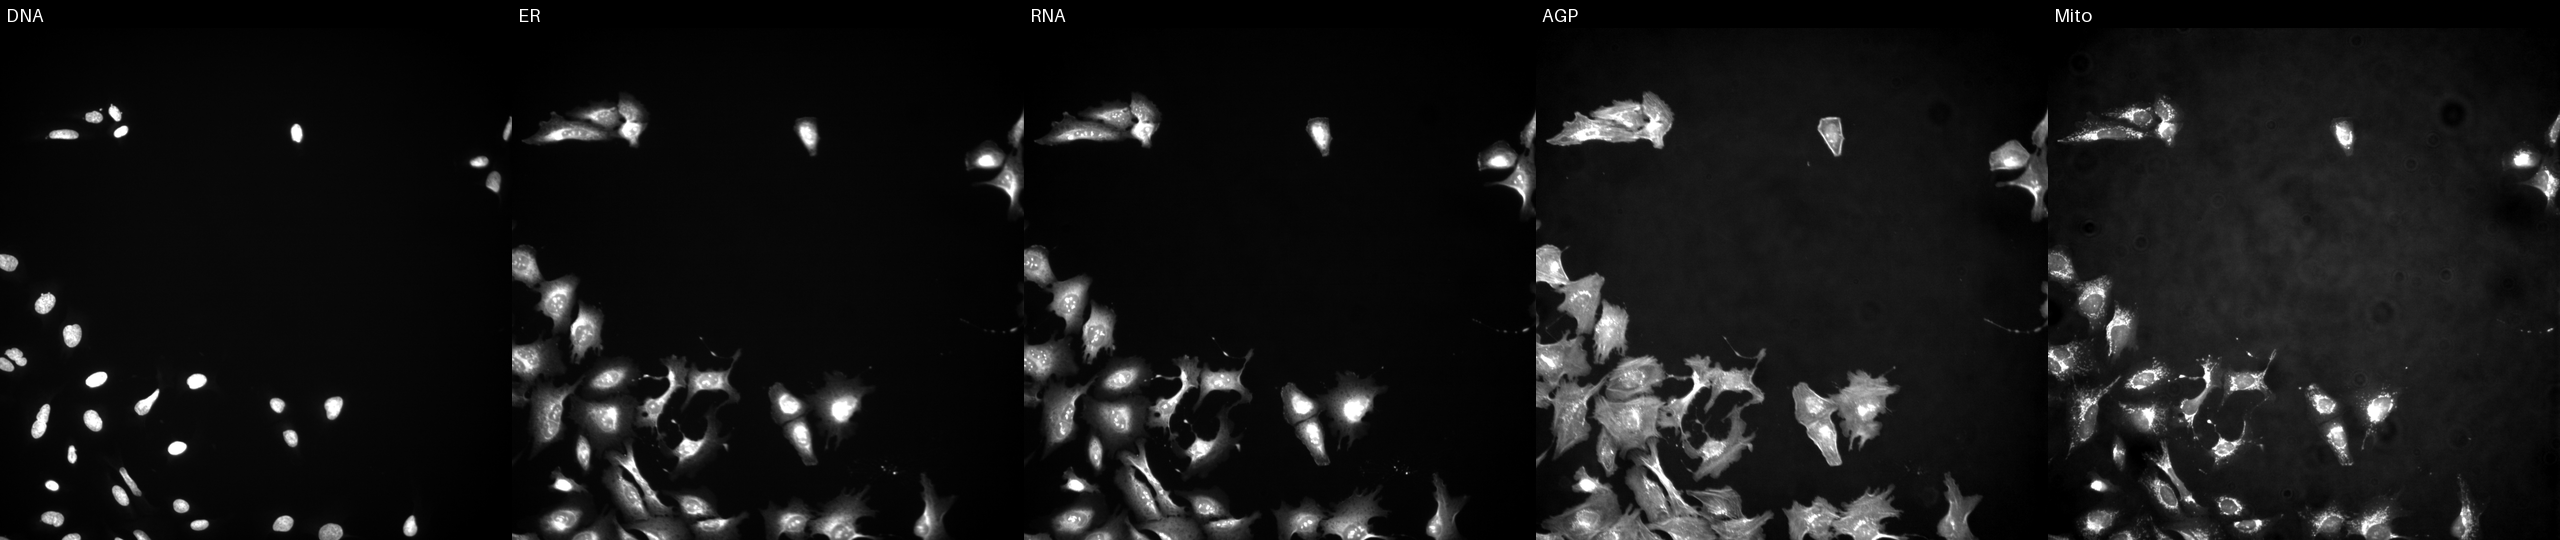
JUMP Cell Painting — ORF plate. U2OS cells exposed to the positive-control compound TC-S-7004. Channels (left→right): Hoechst 33342, concanavalin A, SYTO 14, phalloidin and WGA, MitoTracker.